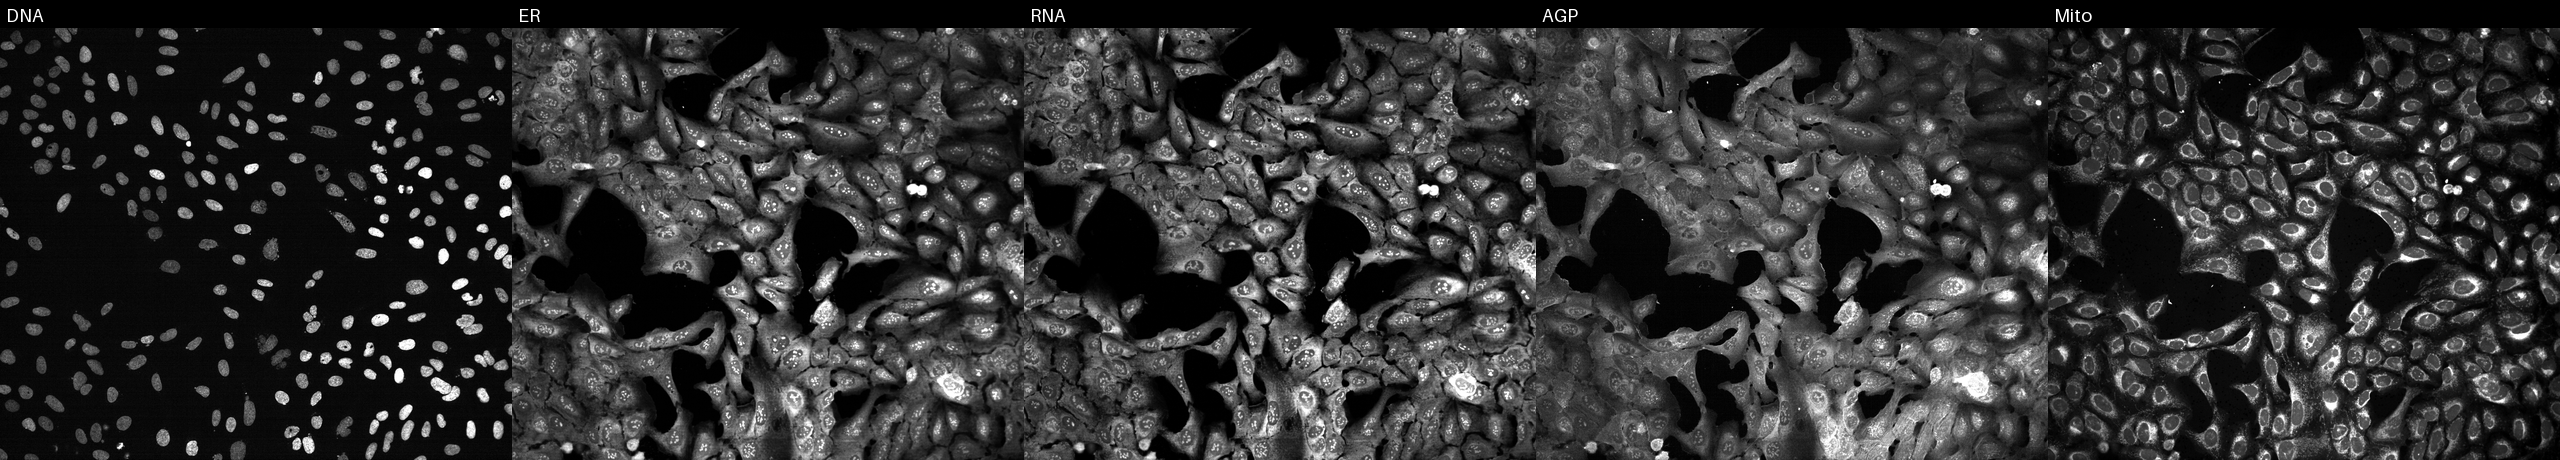
Channels (left→right): Hoechst 33342, concanavalin A, SYTO 14, phalloidin and WGA, MitoTracker. U2OS osteosarcoma cells with HSD17B10 knocked out by CRISPR. Cell Painting assay, JUMP-CP dataset. Source 13, plate CP-CC9-R4-03, well E03.